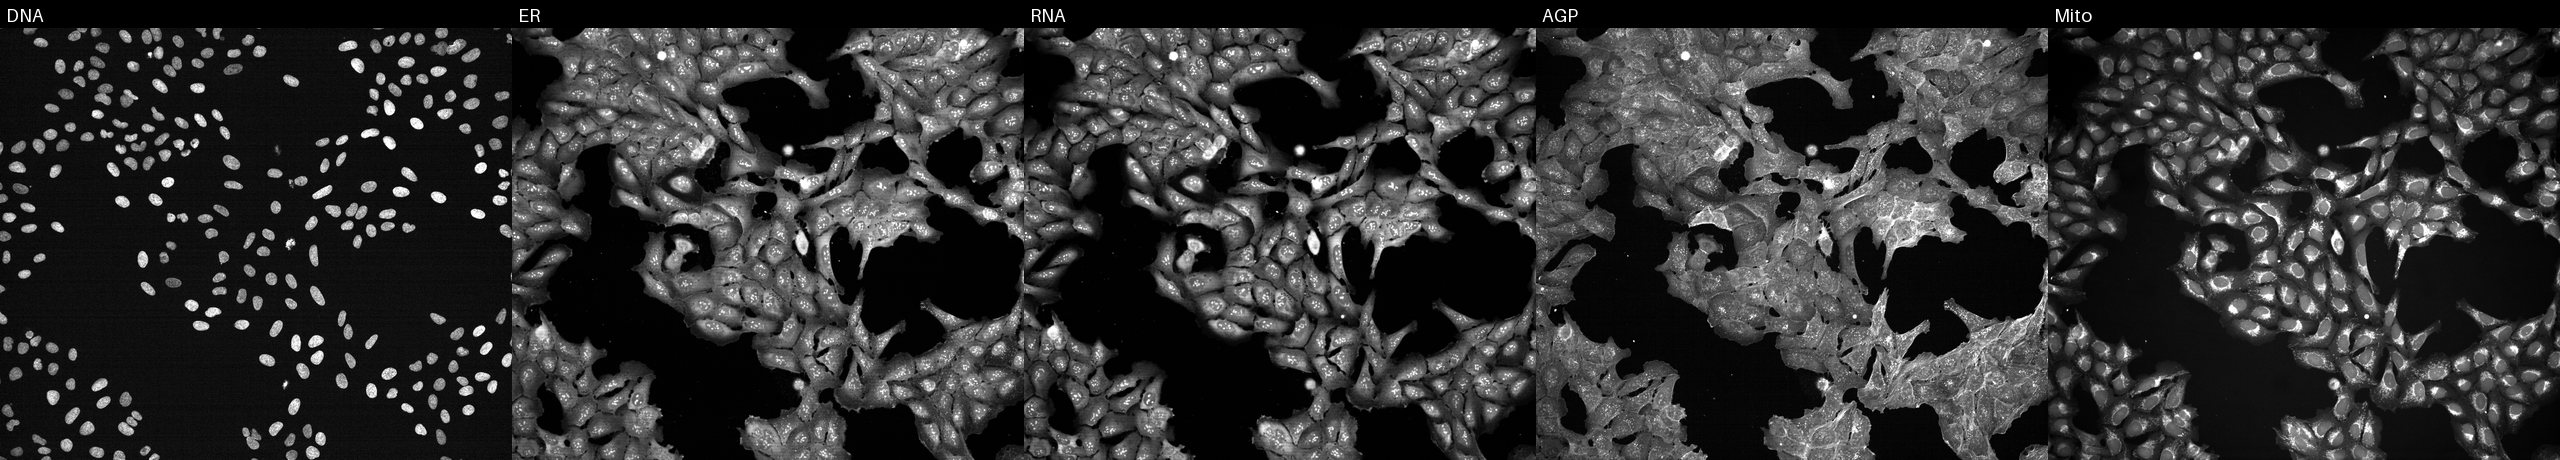
This image strip shows the five Cell Painting channels for a single field of U2OS cells perturbed with a small-molecule compound (InChIKey JHSXDAWGLCZYSM-UHFFFAOYSA-N). The five panels, left to right, show DNA (nuclei); ER (endoplasmic reticulum); RNA (nucleoli and cytoplasmic RNA); AGP (actin cytoskeleton, Golgi, and plasma membrane); Mito (mitochondria). Source 7, plate CP3-SC1-25, well H10.